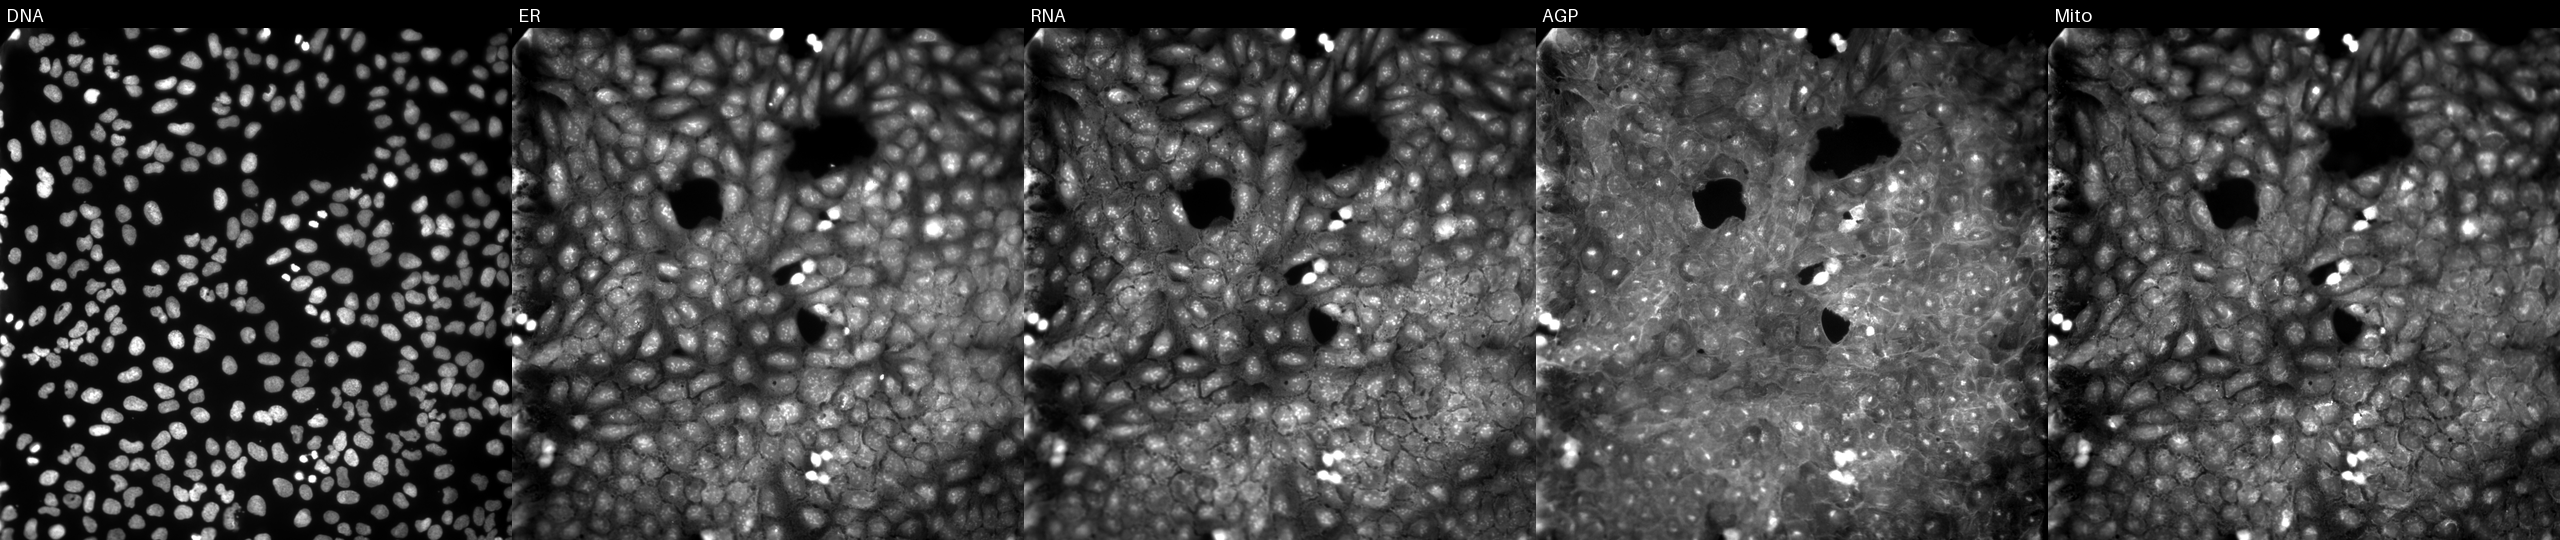
JUMP Cell Painting — COMPOUND plate. U2OS cells treated with a small-molecule compound (InChIKey PWBTYTYWXPFAAK-UHFFFAOYSA-N). From left to right: DNA, ER, RNA, AGP, and Mito. Source 9, plate GR00003382, well AE07.